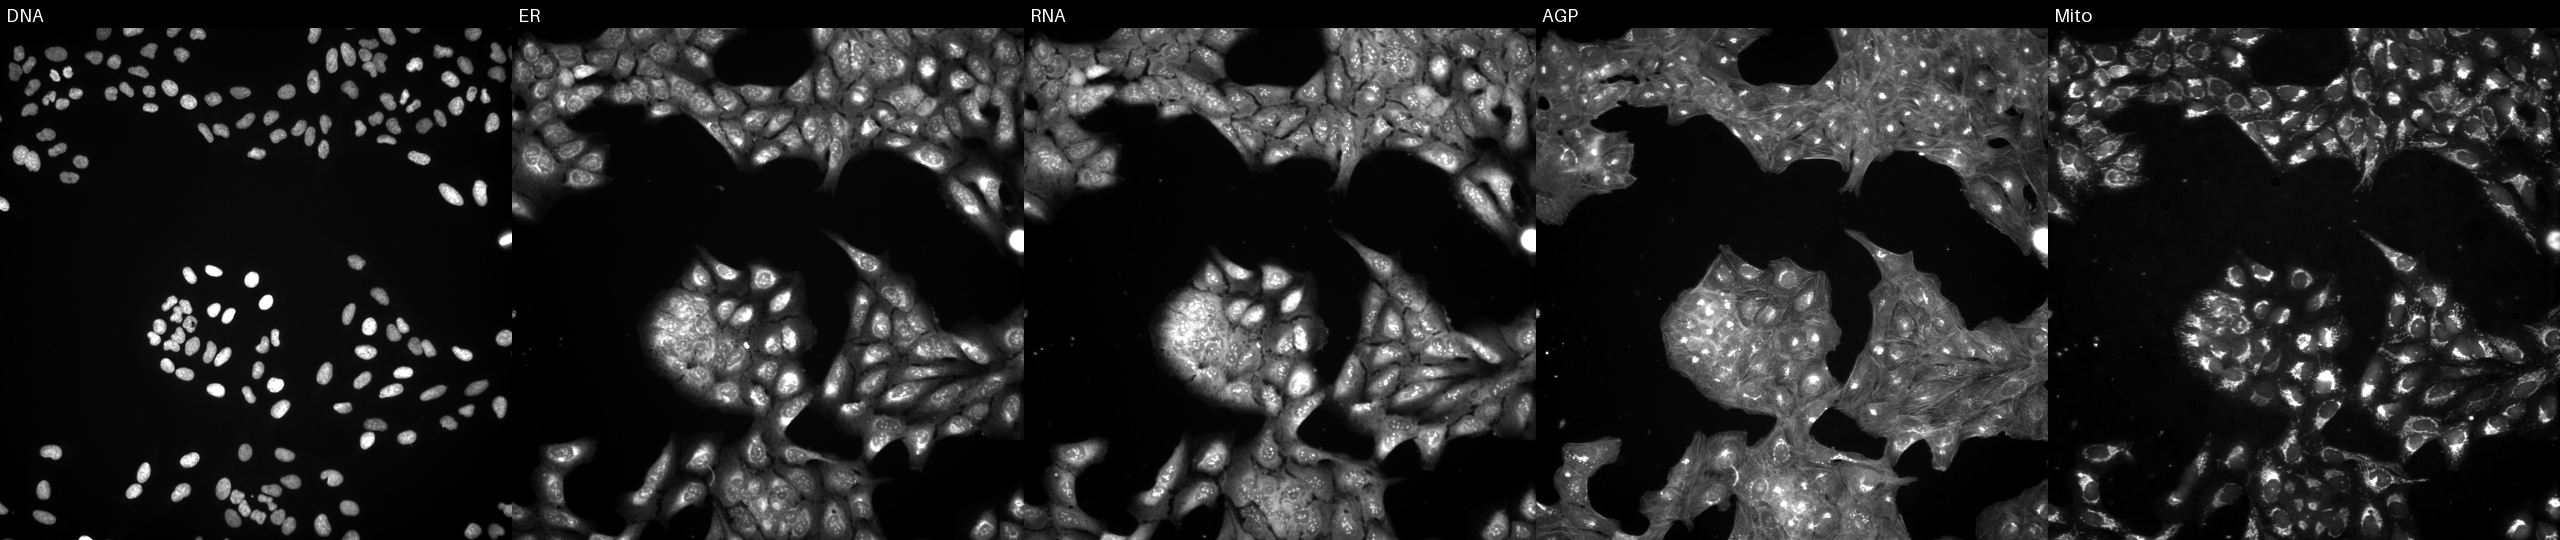
JUMP Cell Painting — TARGET2 plate. U2OS cells exposed to a small-molecule compound [SMILES: CC1CC(C)C(=O)C(C(O)CC2CC(=O)NC(=O)C2)C1]. Channels (left→right): DNA (nuclei); ER (endoplasmic reticulum); RNA (nucleoli and cytoplasmic RNA); AGP (actin cytoskeleton, Golgi, and plasma membrane); Mito (mitochondria). Source 3, plate JCPQC052, well K08.